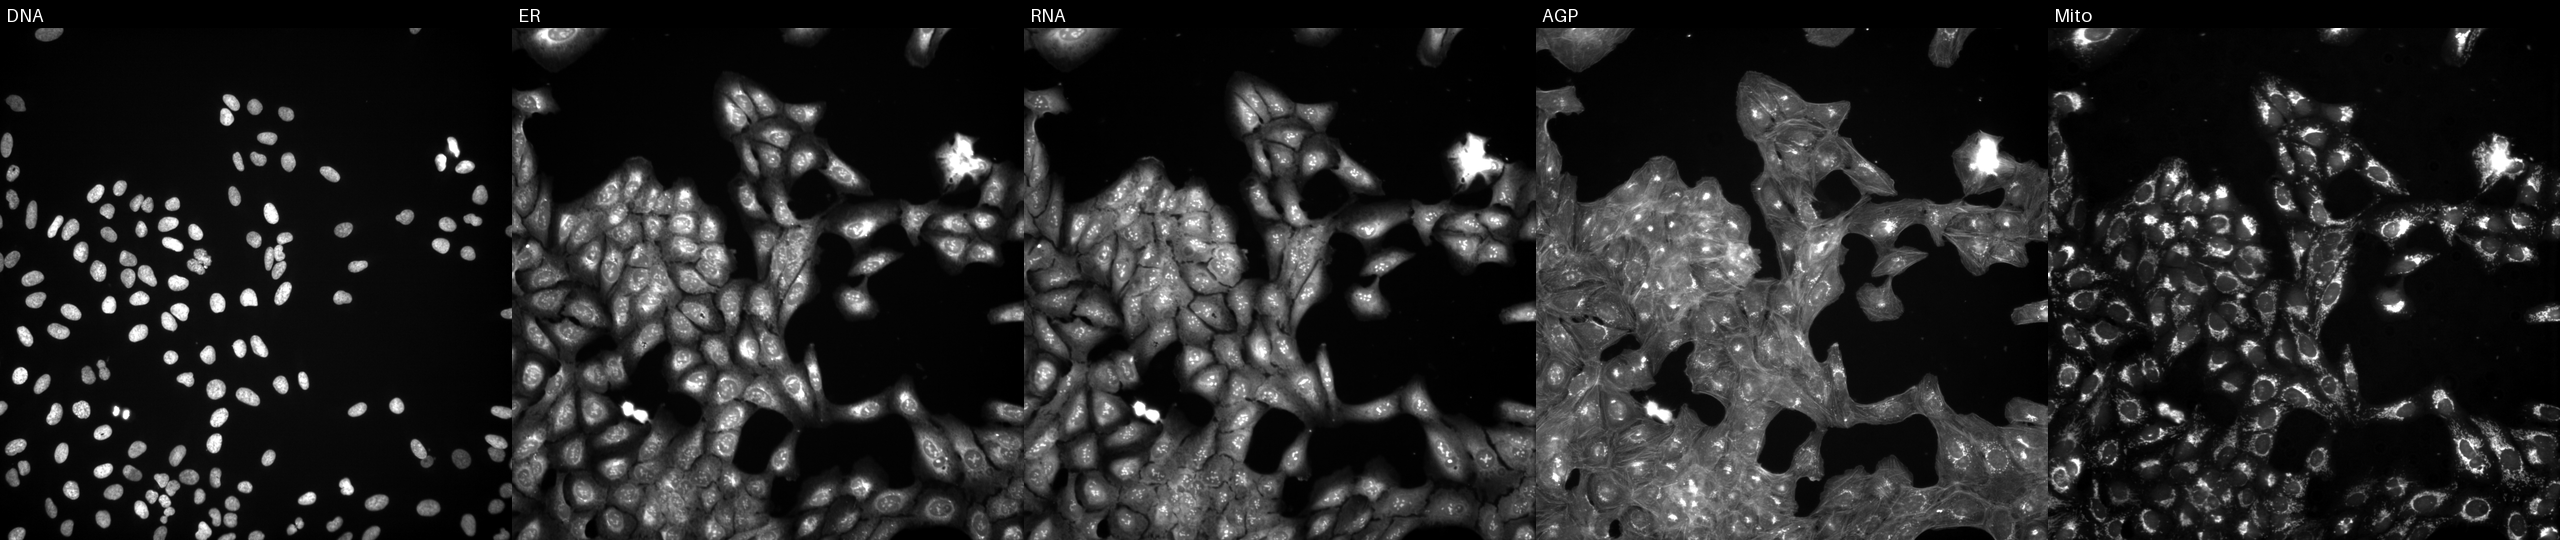
High-content fluorescence microscopy (Cell Painting). Cell line: U2OS. Perturbation: in an empty control well (no perturbation). Channels (left→right): DNA (nuclei); ER (endoplasmic reticulum); RNA (nucleoli and cytoplasmic RNA); AGP (actin cytoskeleton, Golgi, and plasma membrane); Mito (mitochondria).